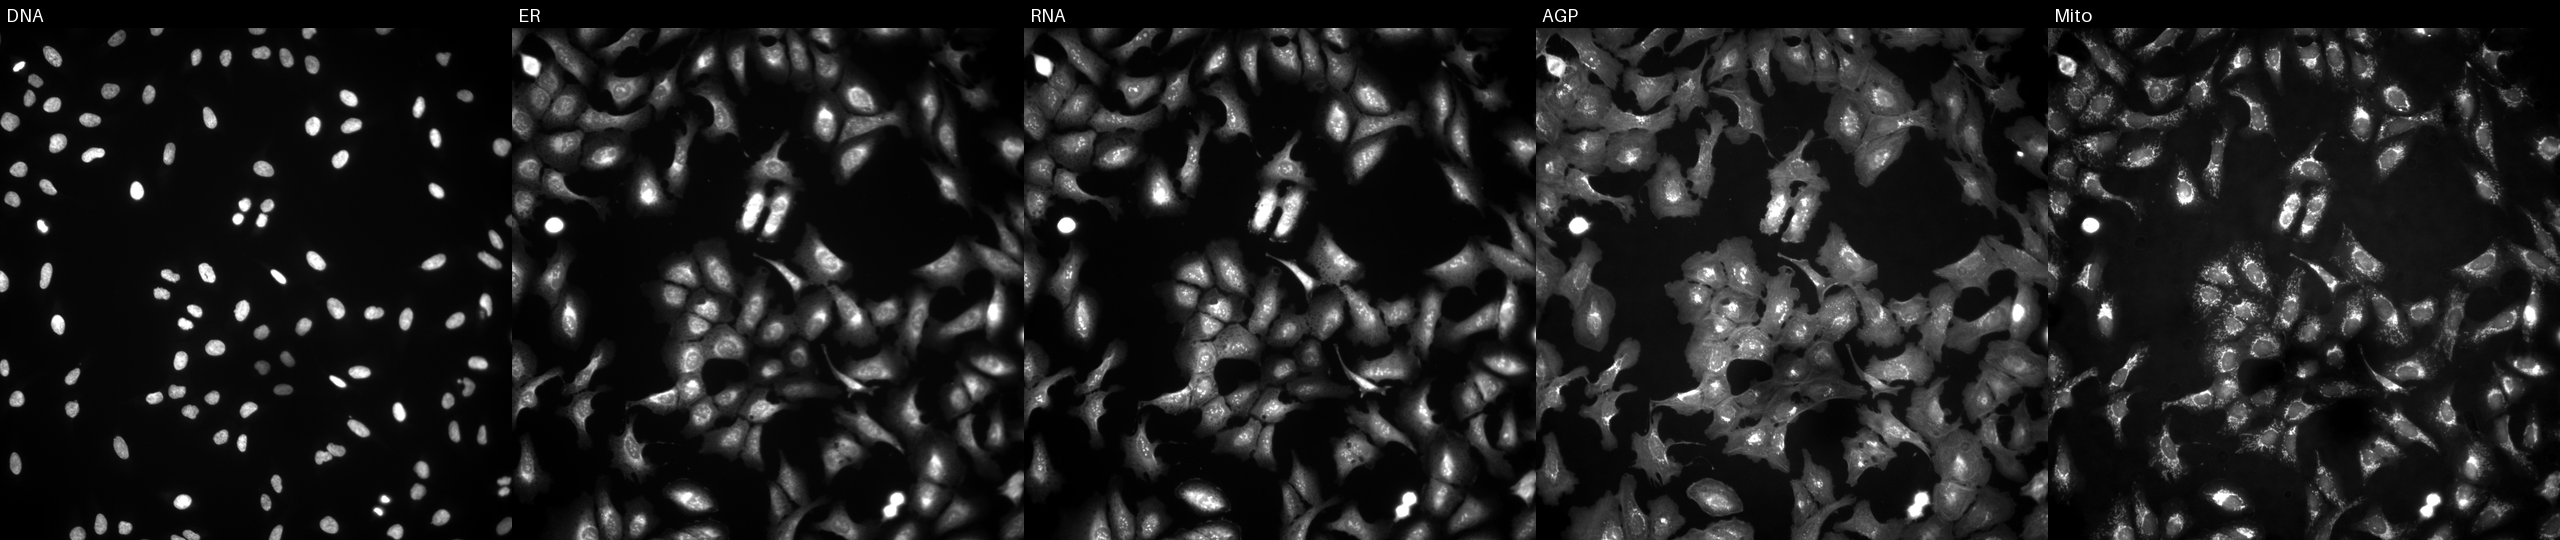
From left to right: DNA, ER, RNA, AGP, and Mito. U2OS osteosarcoma cells transduced with an ORF construct for HAGHL (JUMP id JCP2022_908564). Cell Painting assay, JUMP-CP dataset. Source 4, plate BR00124790, well I23.